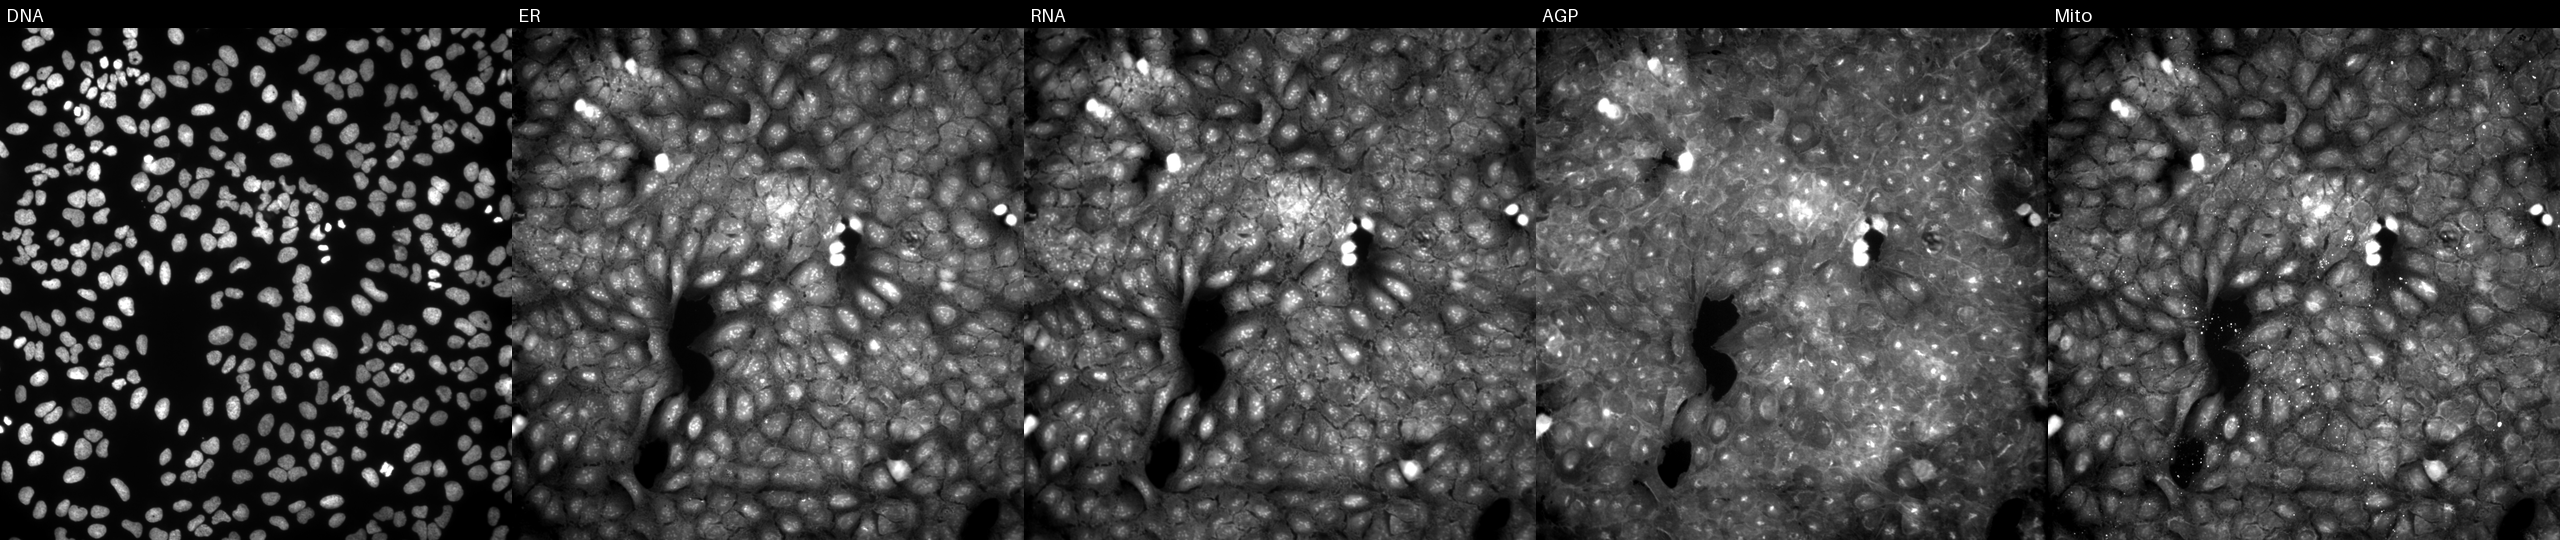
Five-channel Cell Painting image of U2OS cells exposed to a small-molecule compound (InChIKey KGCGDYADLNUQIH-UHFFFAOYSA-N) (JUMP id JCP2022_044408). Panels show, left to right, DNA, ER, RNA, AGP, and Mito.